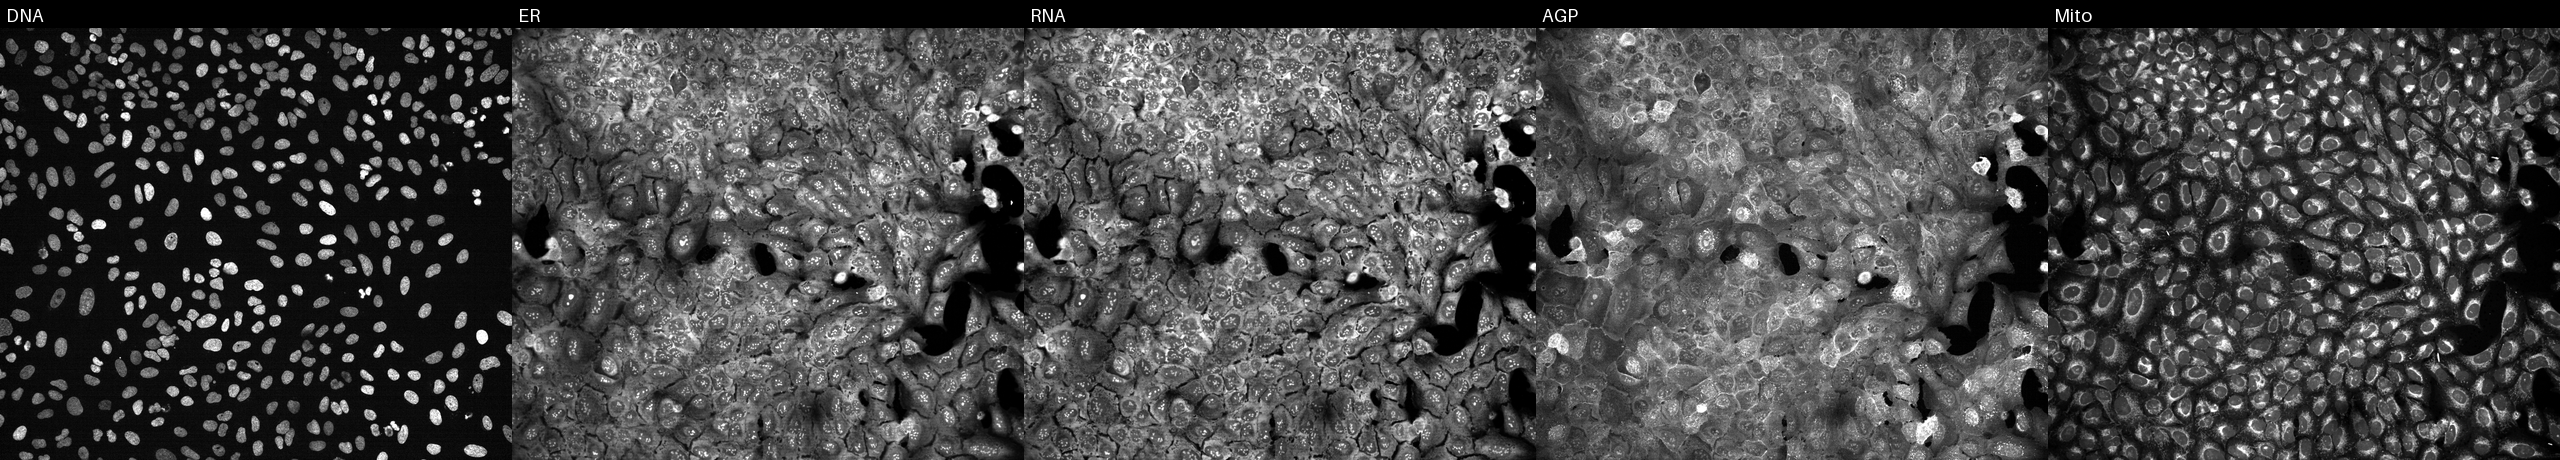
Five-channel Cell Painting image of U2OS cells with SLC1A1 knocked out by CRISPR (JUMP id JCP2022_806407). From left to right: DNA, ER, RNA, AGP, and Mito.